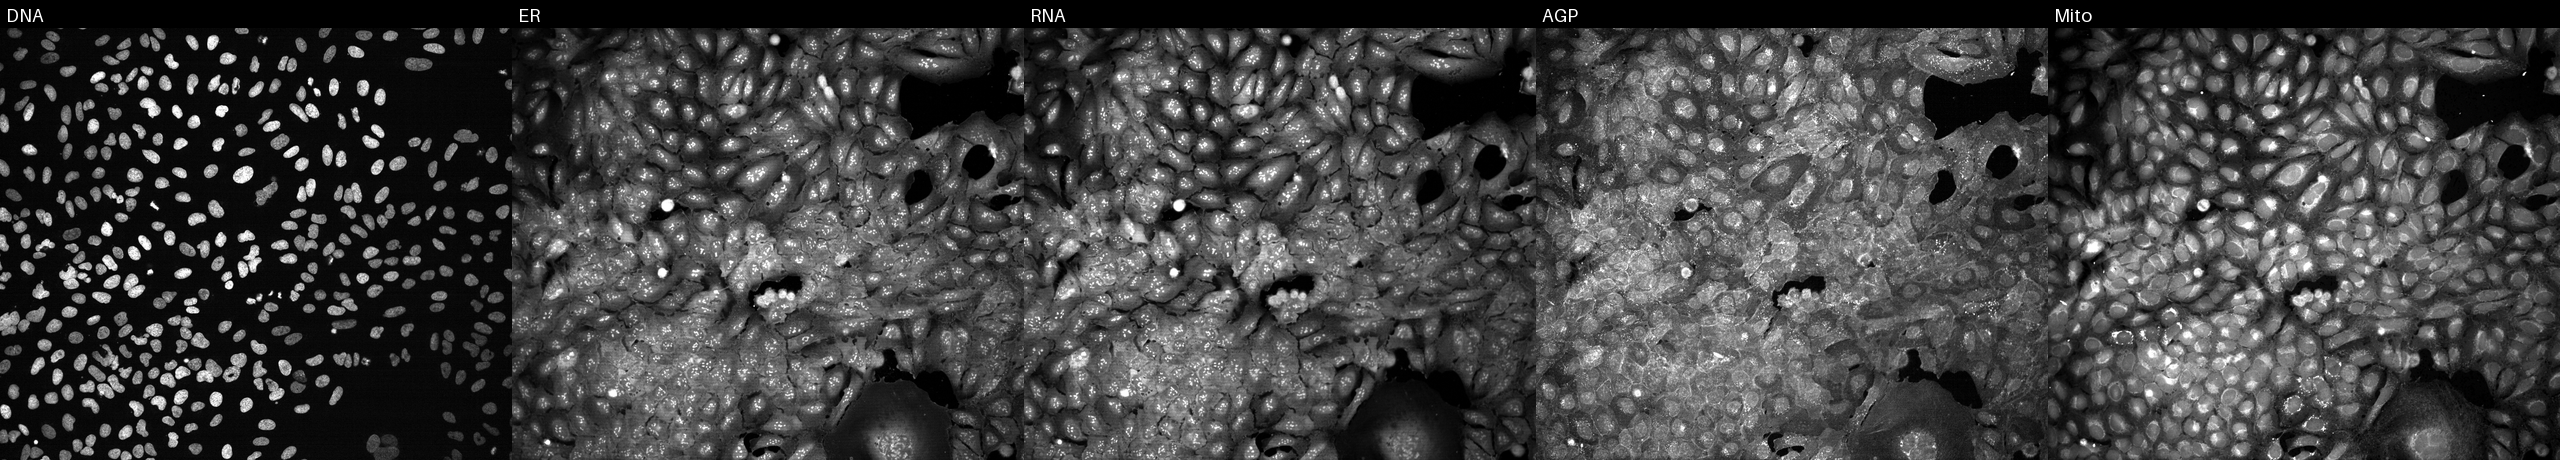
JUMP Cell Painting — CRISPR plate. U2OS cells with PEMT knocked out by CRISPR. Panels show, left to right, DNA, ER, RNA, AGP, and Mito. Source 13, plate CP-CC9-R1-01, well E22.